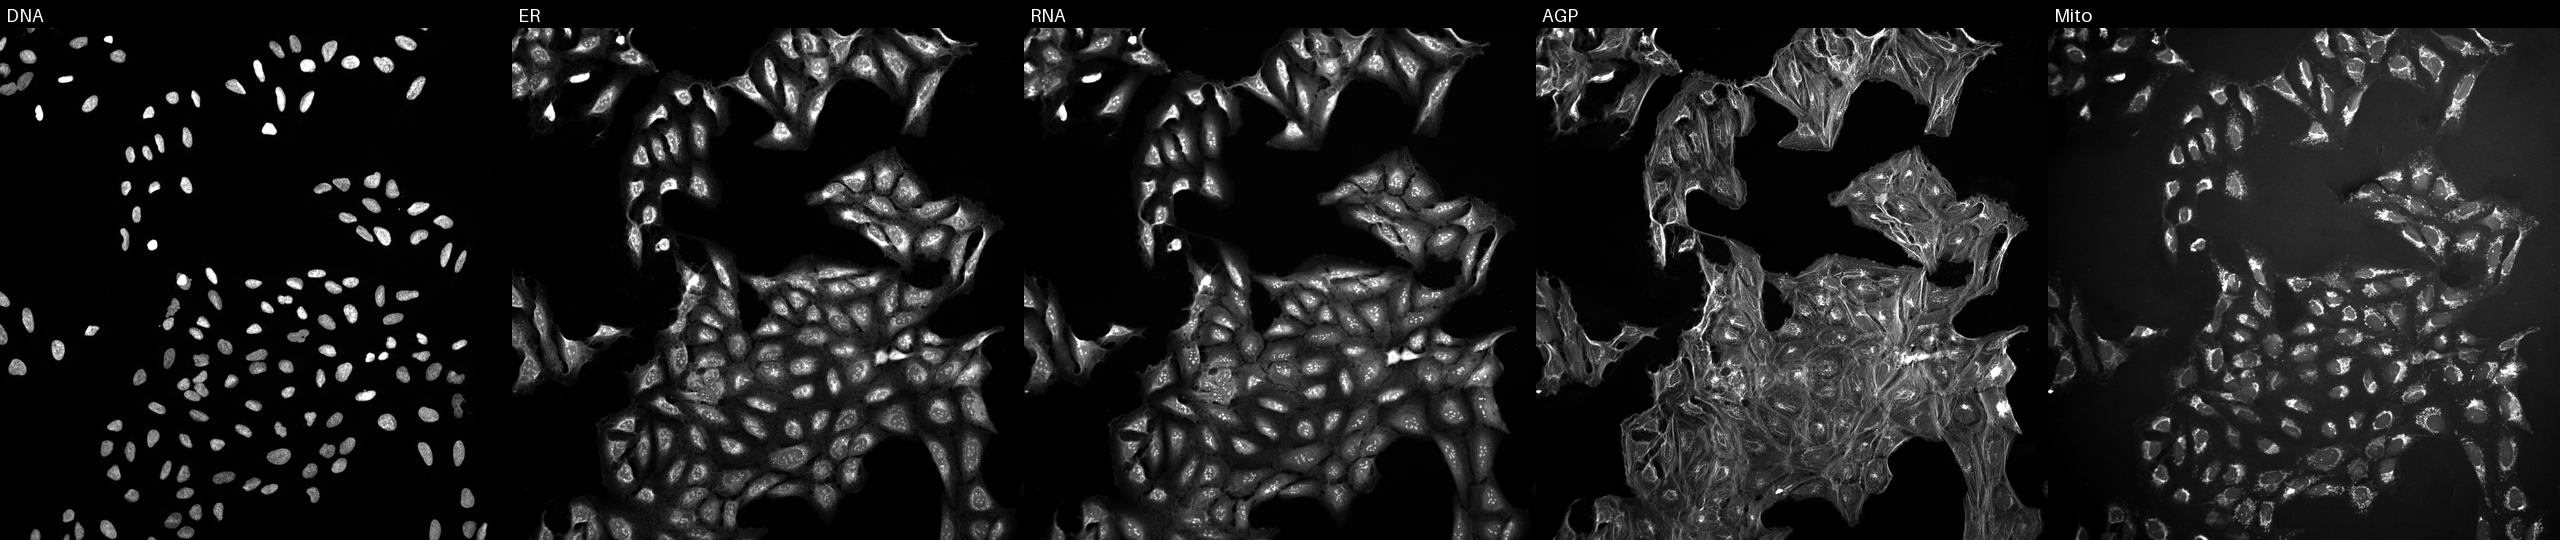
Channels (left→right): DNA (nuclei); ER (endoplasmic reticulum); RNA (nucleoli and cytoplasmic RNA); AGP (actin cytoskeleton, Golgi, and plasma membrane); Mito (mitochondria). U2OS osteosarcoma cells exposed to DMSO alone as a negative control. Cell Painting assay, JUMP-CP dataset. Source 10, plate Dest210727-153003, well H09.